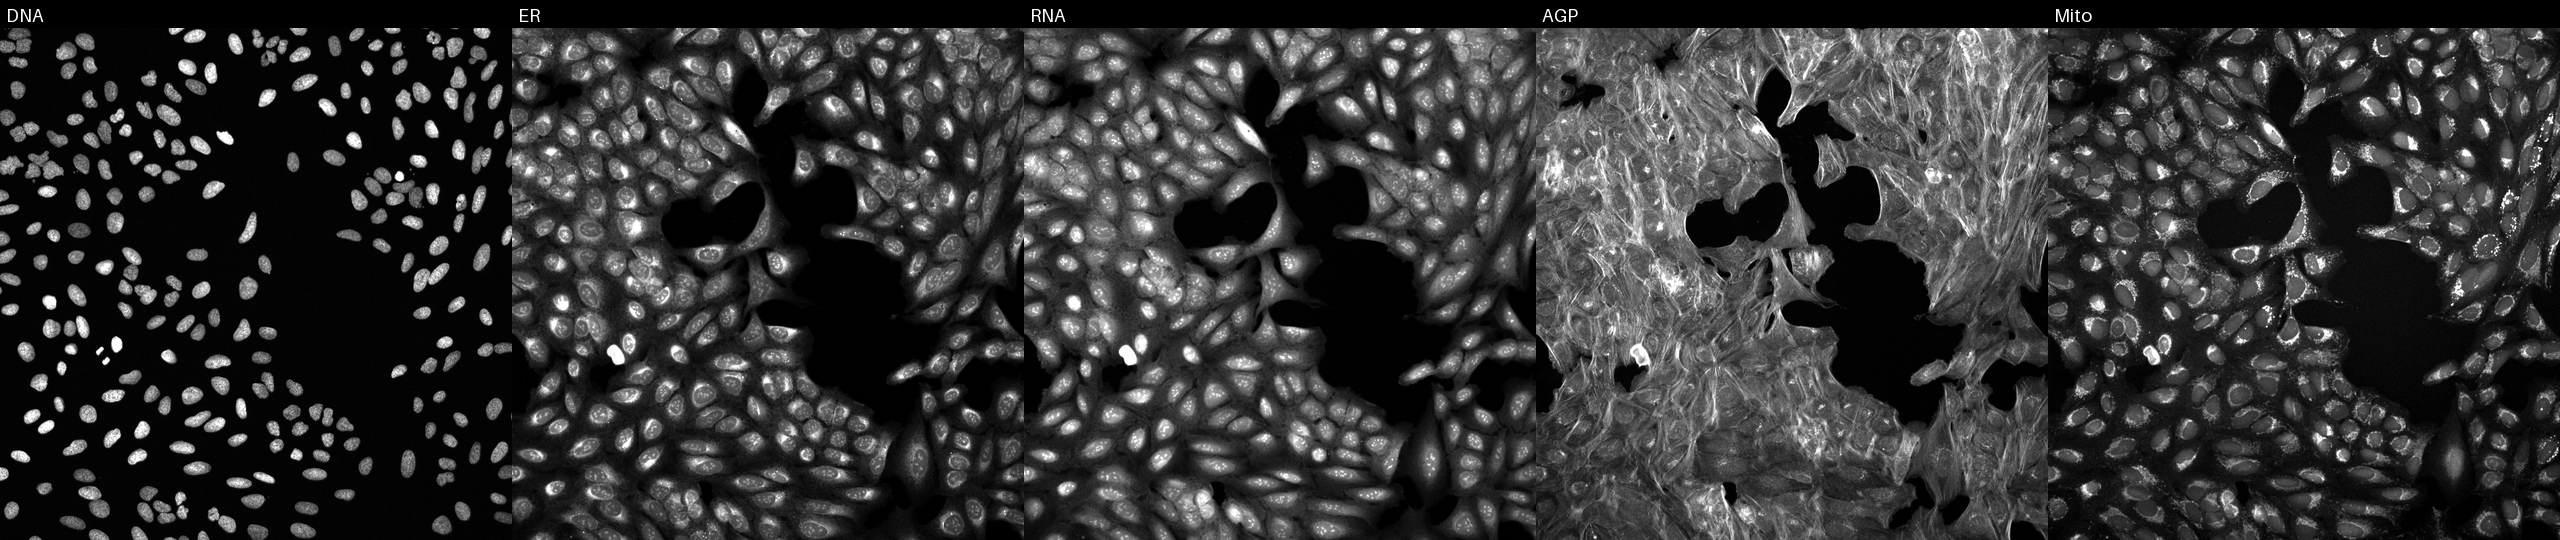
From left to right: DNA (nuclei); ER (endoplasmic reticulum); RNA (nucleoli and cytoplasmic RNA); AGP (actin cytoskeleton, Golgi, and plasma membrane); Mito (mitochondria). U2OS osteosarcoma cells treated with a small-molecule compound (JUMP id JCP2022_114461). Cell Painting assay, JUMP-CP dataset.